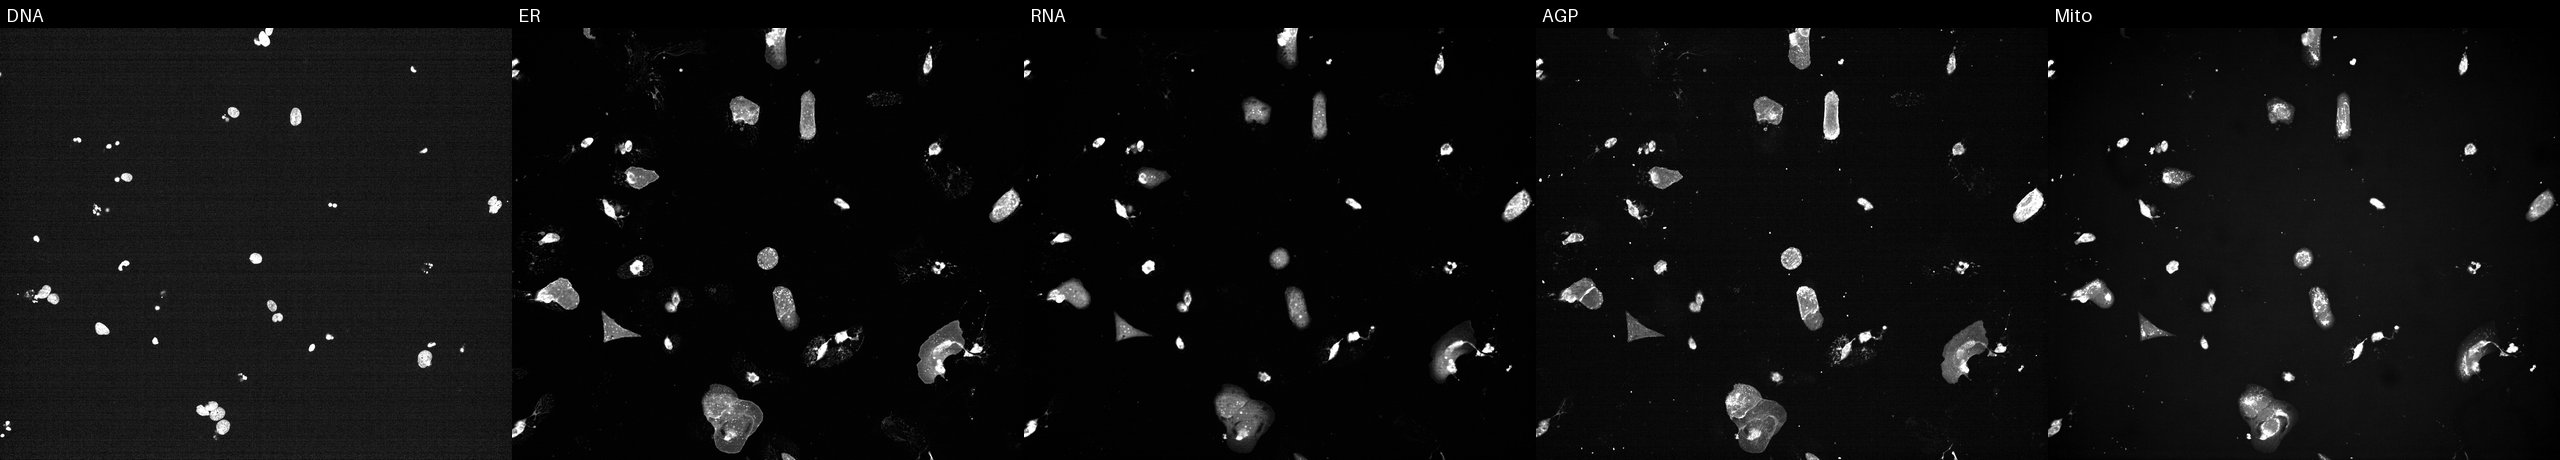
U2OS cells, Cell Painting assay, exposed to a small-molecule compound (InChIKey HGMSUJCQIUFZBJ-UHFFFAOYSA-N) (JUMP id JCP2022_030049). From left to right: DNA (nuclei); ER (endoplasmic reticulum); RNA (nucleoli and cytoplasmic RNA); AGP (actin cytoskeleton, Golgi, and plasma membrane); Mito (mitochondria). Each panel is percentile-stretched 16-bit fluorescence. Source 7, plate CP2-SC1-25, well B24.